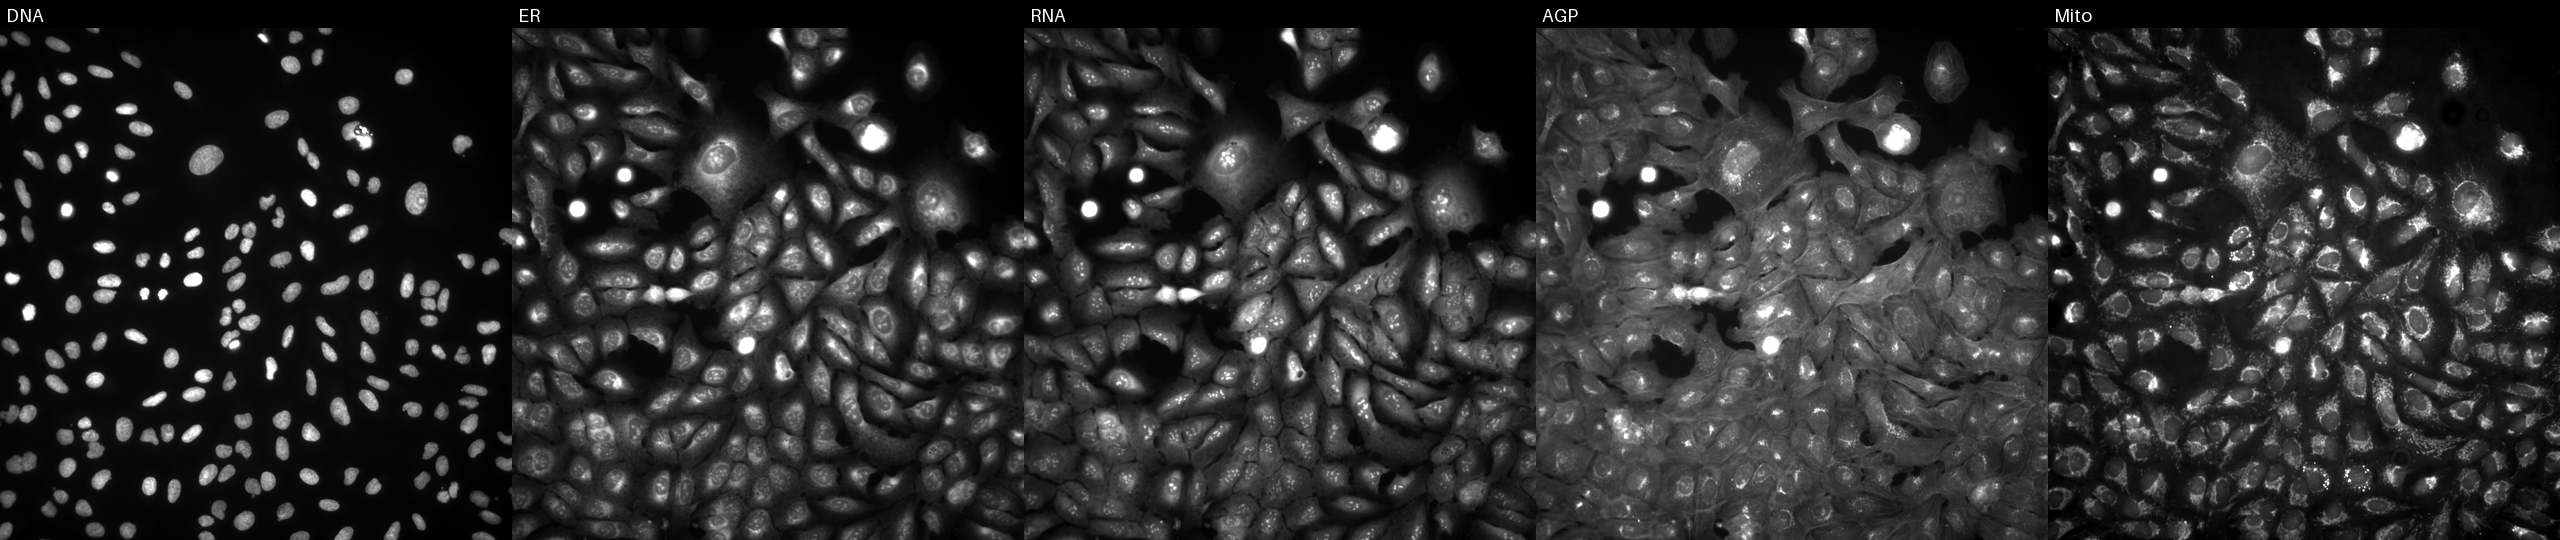
Channels (left→right): DNA, ER, RNA, AGP, and Mito. U2OS osteosarcoma cells treated with quinidine (positive-control compound) (JUMP id JCP2022_050797). Cell Painting assay, JUMP-CP dataset.